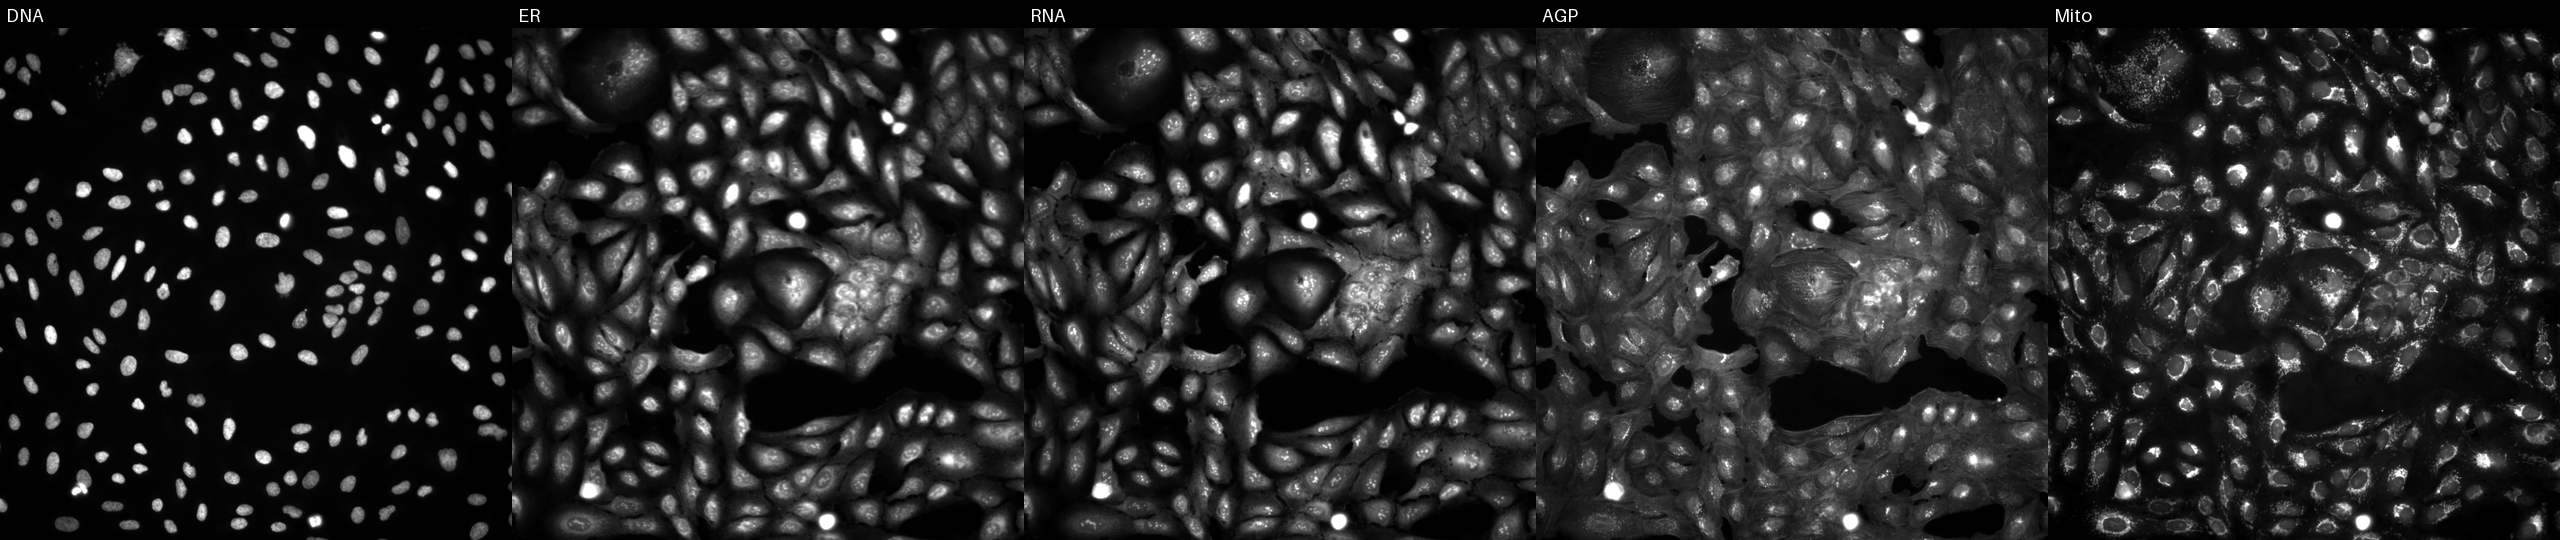
JUMP Cell Painting — ORF plate. U2OS cells untreated (empty-well control). Panels show, left to right, DNA (nuclei); ER (endoplasmic reticulum); RNA (nucleoli and cytoplasmic RNA); AGP (actin cytoskeleton, Golgi, and plasma membrane); Mito (mitochondria). Source 4, plate BR00124793, well I12.